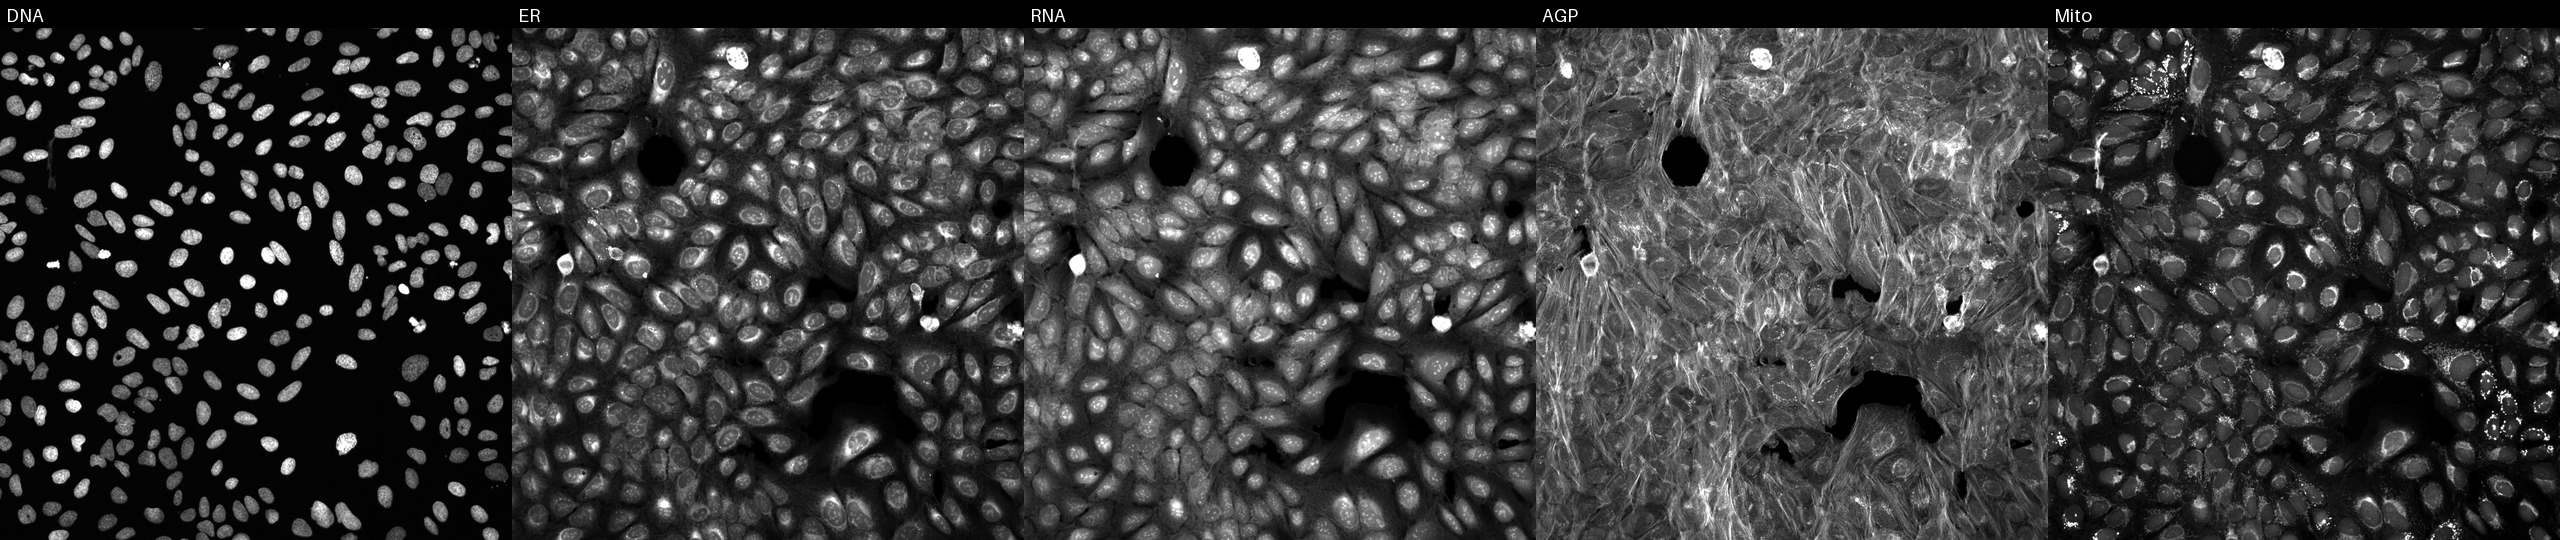
The five panels, left to right, show DNA, ER, RNA, AGP, and Mito. U2OS osteosarcoma cells exposed to a small-molecule compound (JUMP id JCP2022_054618). Cell Painting assay, JUMP-CP dataset. Source 6, plate 110000294901, well H05.